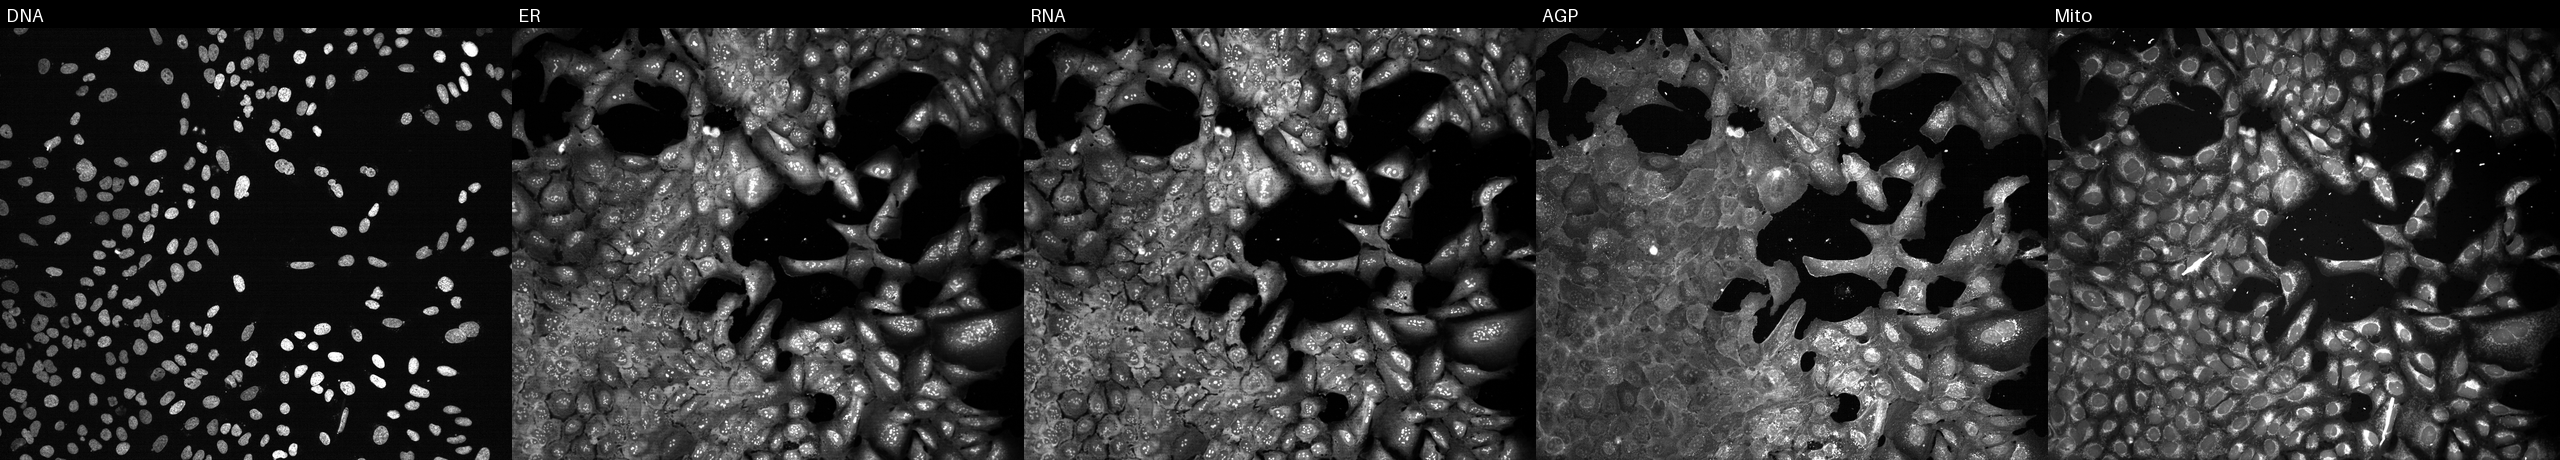
U2OS cells, Cell Painting assay, CRISPR-edited to disrupt ST13. From left to right: DNA, ER, RNA, AGP, and Mito. Each panel is percentile-stretched 16-bit fluorescence. Source 13, plate CP-CC9-R5-01, well A04.